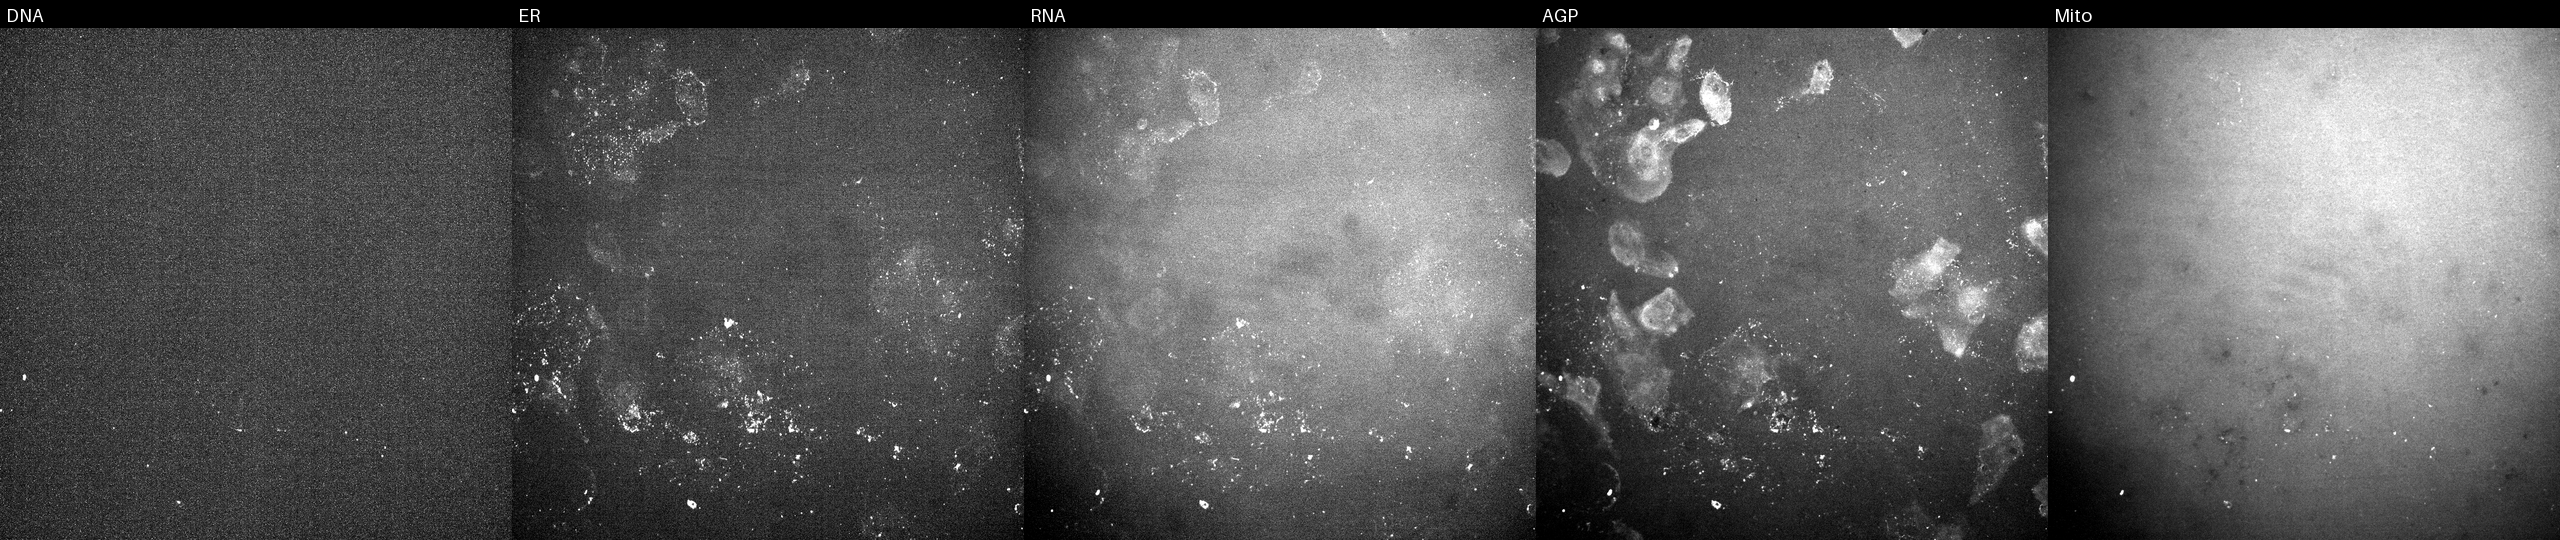
The five panels, left to right, show Hoechst 33342, concanavalin A, SYTO 14, phalloidin and WGA, MitoTracker. U2OS osteosarcoma cells exposed to a small-molecule compound (InChIKey RXWNCPJZOCPEPQ-UHFFFAOYSA-N). Cell Painting assay, JUMP-CP dataset. Source 10, plate Dest210803-153958, well G10.